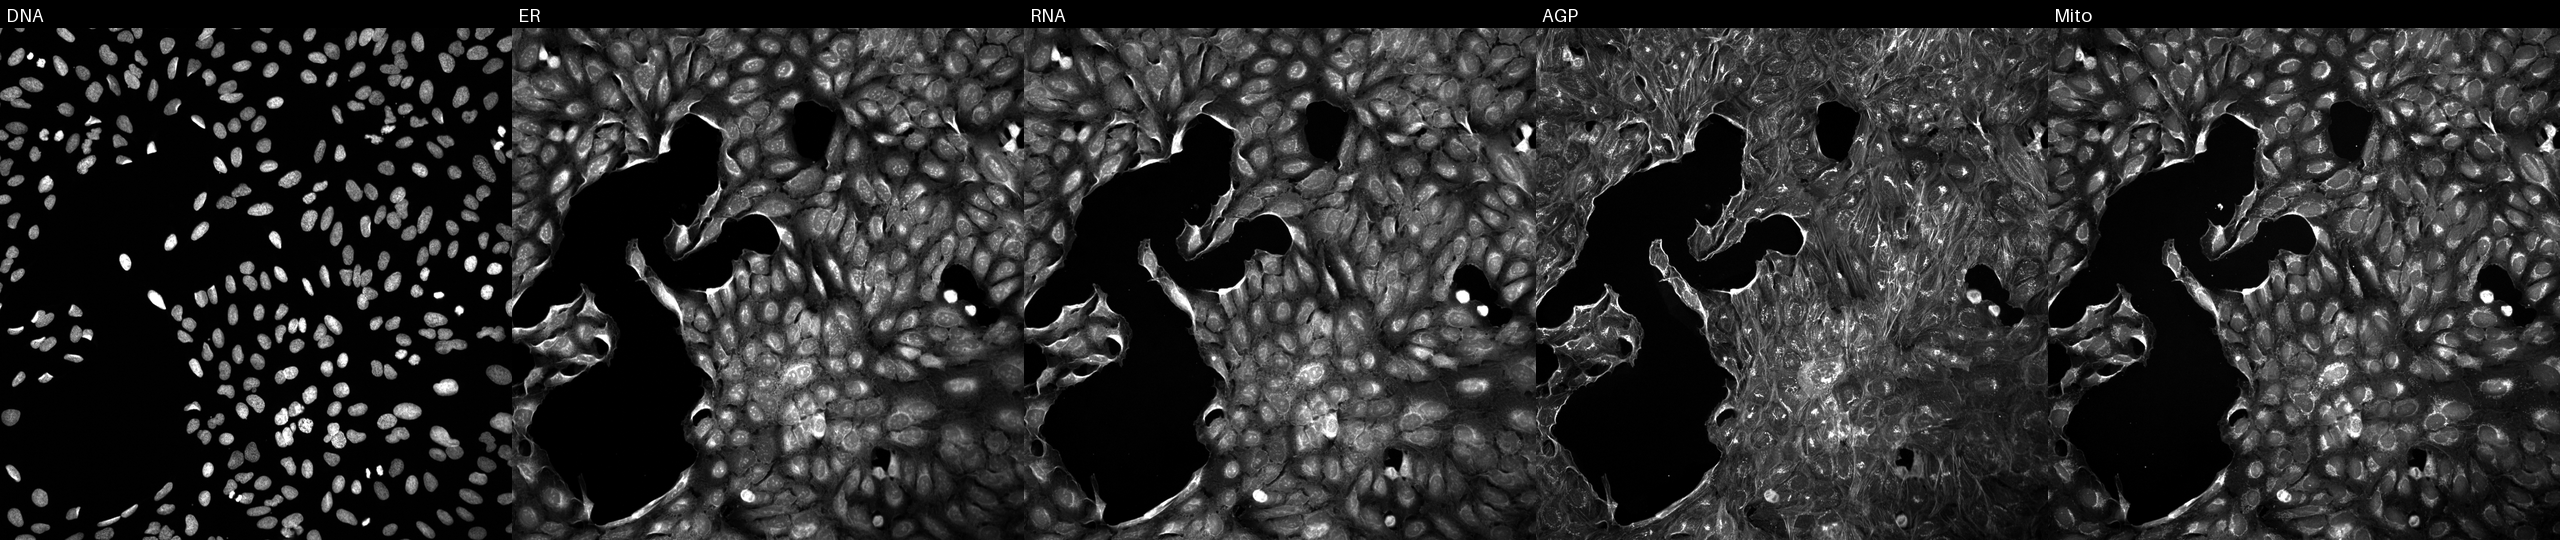
This image strip shows the five Cell Painting channels for a single field of U2OS cells treated with a small-molecule compound (InChIKey DZZXKSSIBZPAMX-UHFFFAOYSA-N) (JUMP id JCP2022_019302). Panels show, left to right, DNA (nuclei); ER (endoplasmic reticulum); RNA (nucleoli and cytoplasmic RNA); AGP (actin cytoskeleton, Golgi, and plasma membrane); Mito (mitochondria). Source 5, plate APTJUM105, well M18.